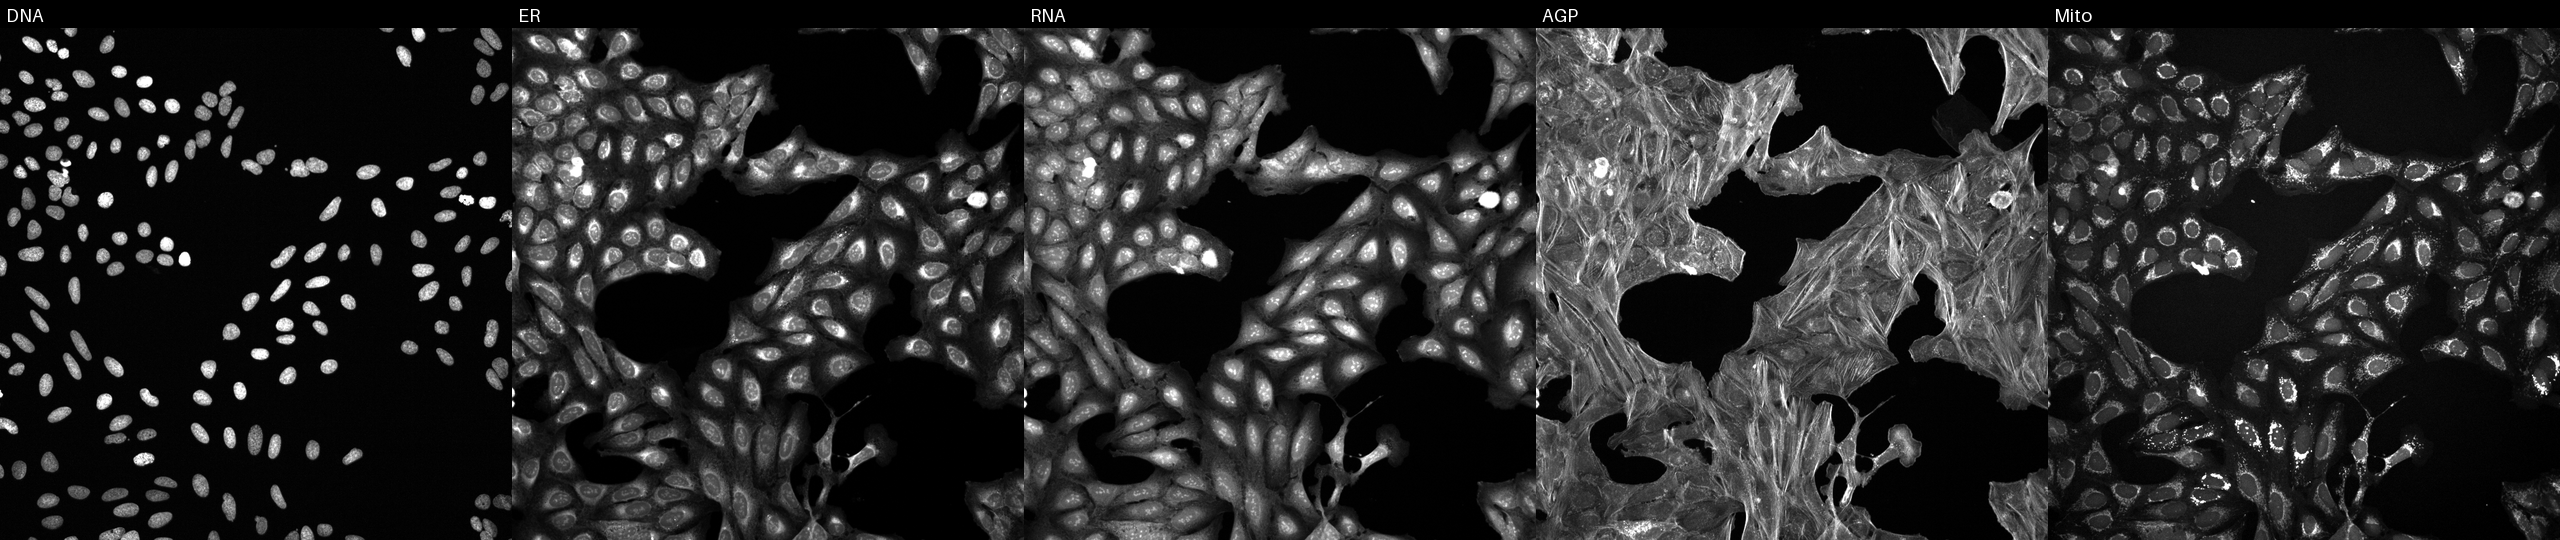
Five-channel Cell Painting image of U2OS cells exposed to a small-molecule compound [SMILES: CC1(C)OC2CC3C4CC=C5CC(=O)C=CC5(C)C4C(O)CC3(C)C2(C(=O)CO)O1]. The five panels, left to right, show Hoechst 33342, concanavalin A, SYTO 14, phalloidin and WGA, MitoTracker. Source 6, plate 110000293081, well G05.